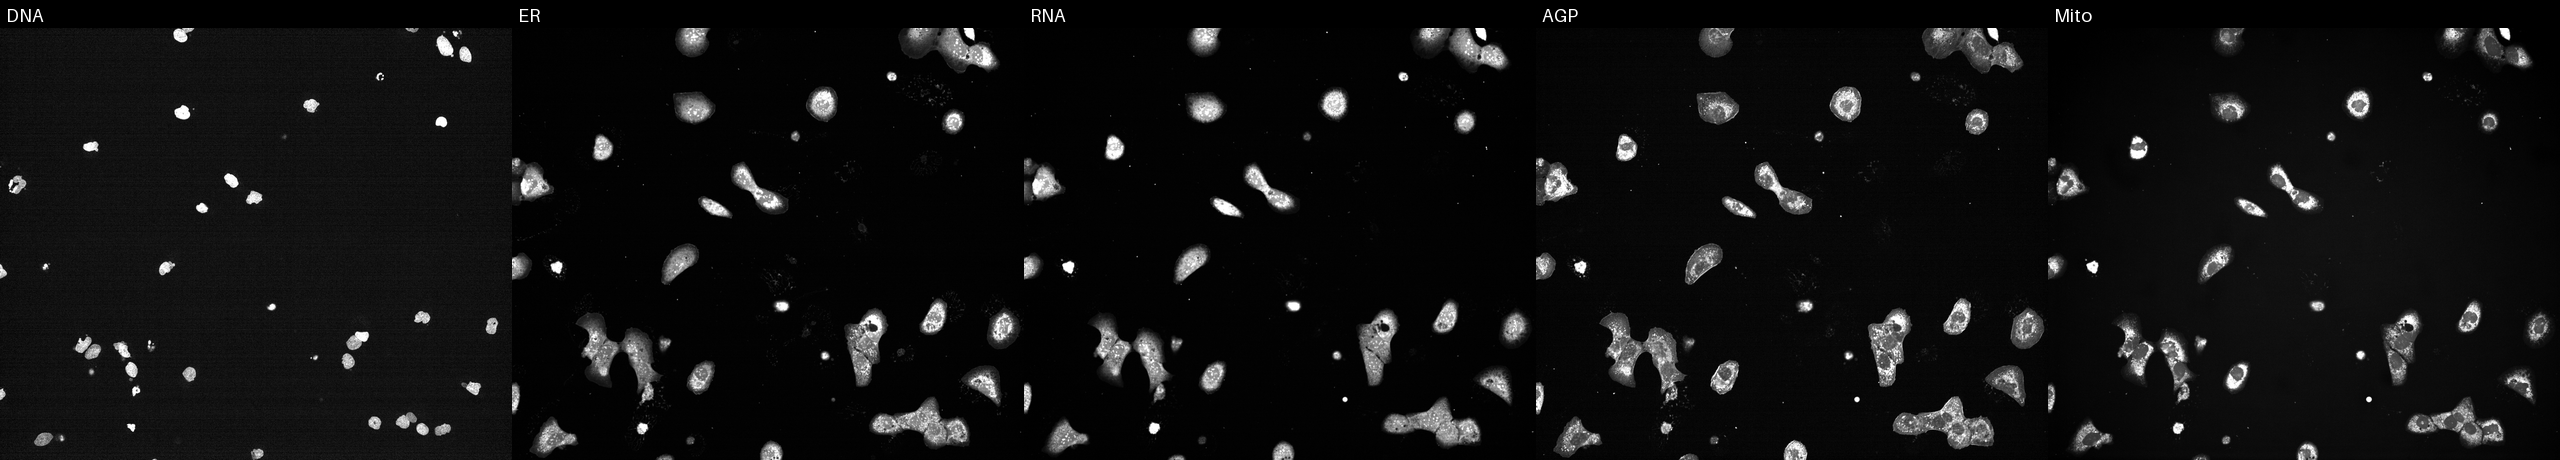
Panels show, left to right, DNA (nuclei); ER (endoplasmic reticulum); RNA (nucleoli and cytoplasmic RNA); AGP (actin cytoskeleton, Golgi, and plasma membrane); Mito (mitochondria). U2OS osteosarcoma cells treated with a small-molecule compound [SMILES: CCn1cc(-c2ccnc3[nH]c(-c4cccc(CN(C)C)c4)cc23)c(-c2ccc(NC(=O)N(C)C)cc2)n1] (JUMP id JCP2022_075694). Cell Painting assay, JUMP-CP dataset.